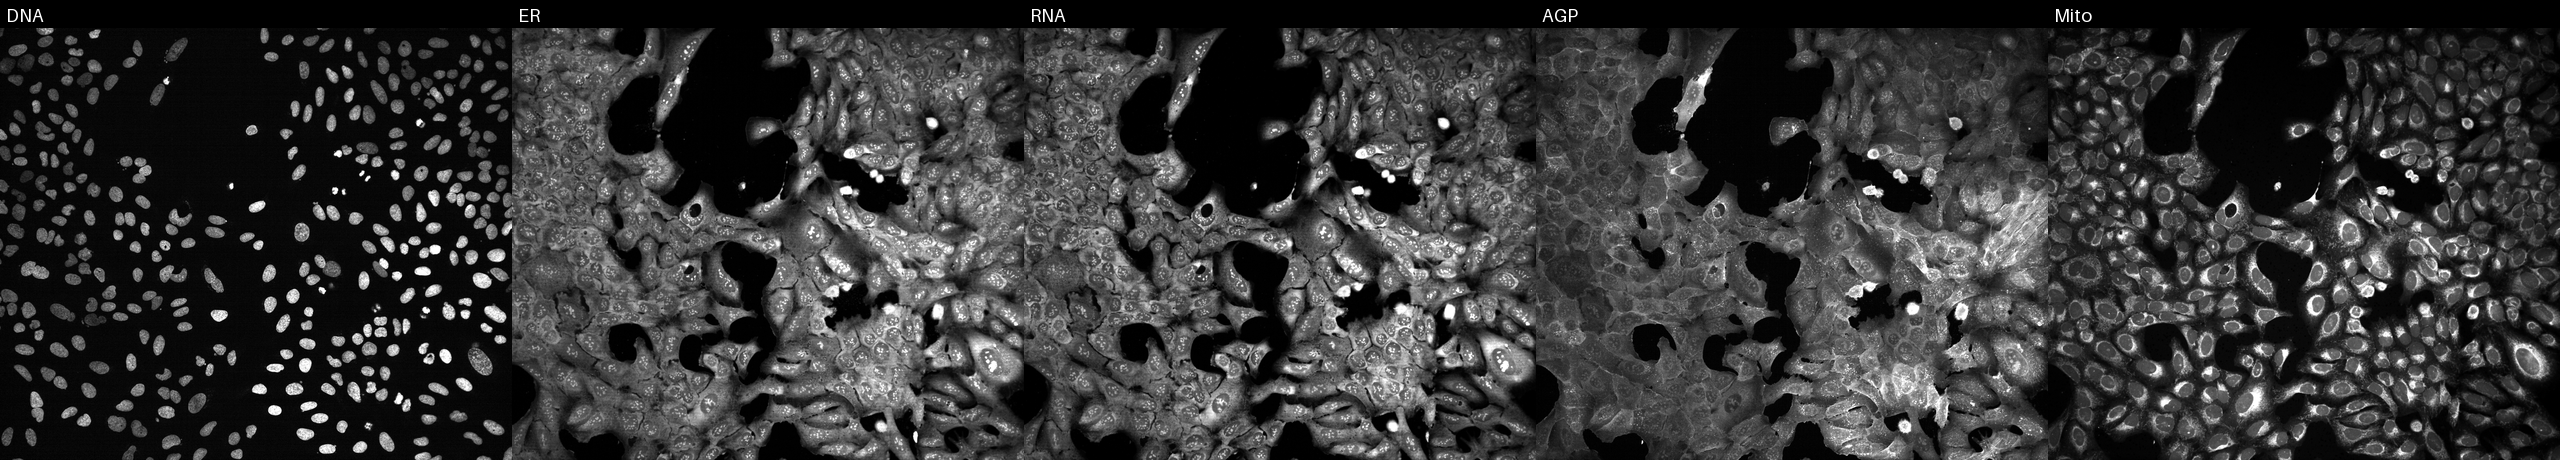
JUMP Cell Painting — CRISPR plate. U2OS cells CRISPR-edited to disrupt GMEB1 (JUMP id JCP2022_802750). Panels show, left to right, Hoechst 33342, concanavalin A, SYTO 14, phalloidin and WGA, MitoTracker. Source 13, plate CP-CC9-R6-19, well J04.